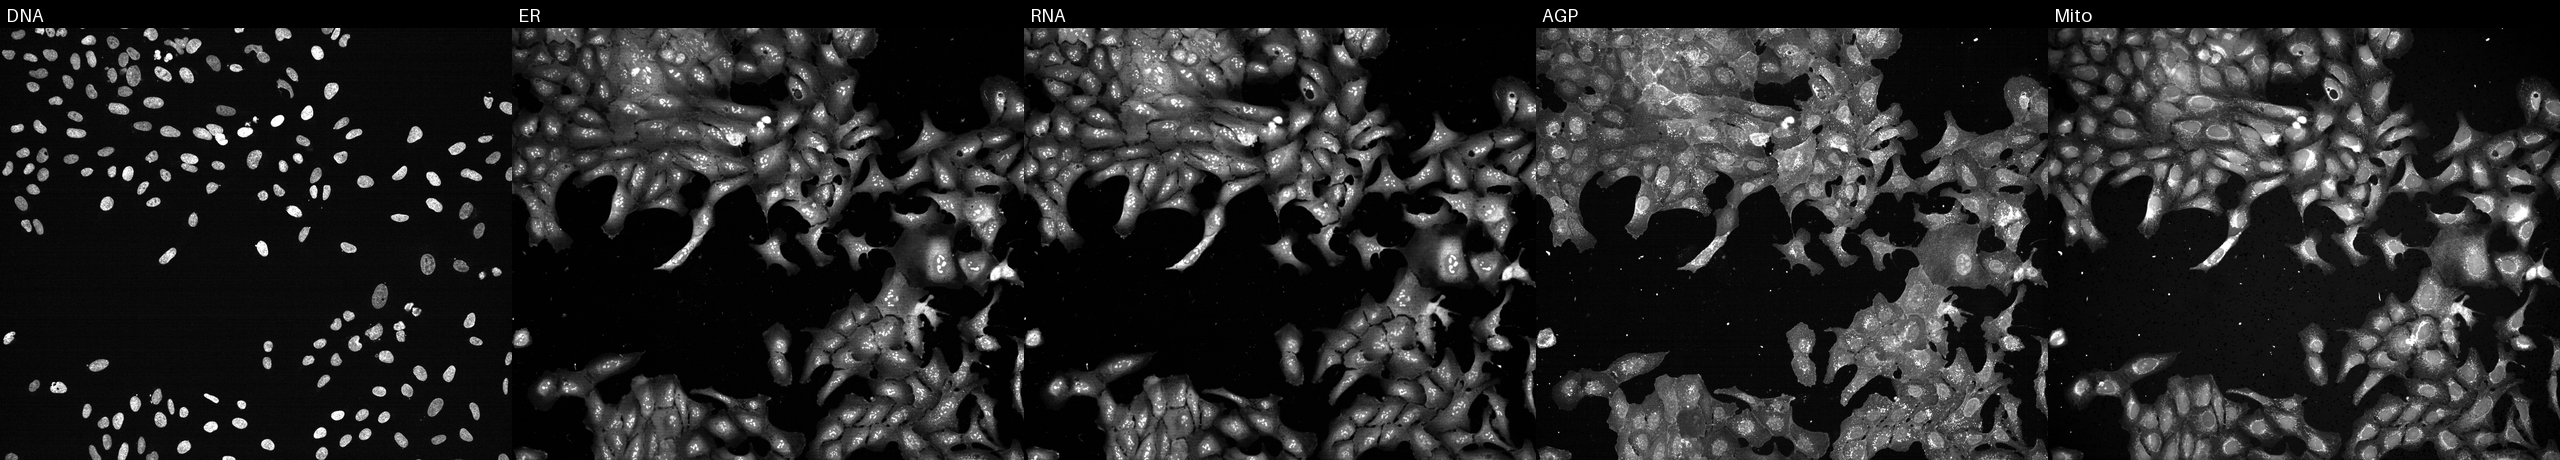
Panels show, left to right, DNA (nuclei); ER (endoplasmic reticulum); RNA (nucleoli and cytoplasmic RNA); AGP (actin cytoskeleton, Golgi, and plasma membrane); Mito (mitochondria). U2OS osteosarcoma cells CRISPR-edited to disrupt EIF2S2. Cell Painting assay, JUMP-CP dataset. Source 13, plate CP-CC9-R1-01, well B12.